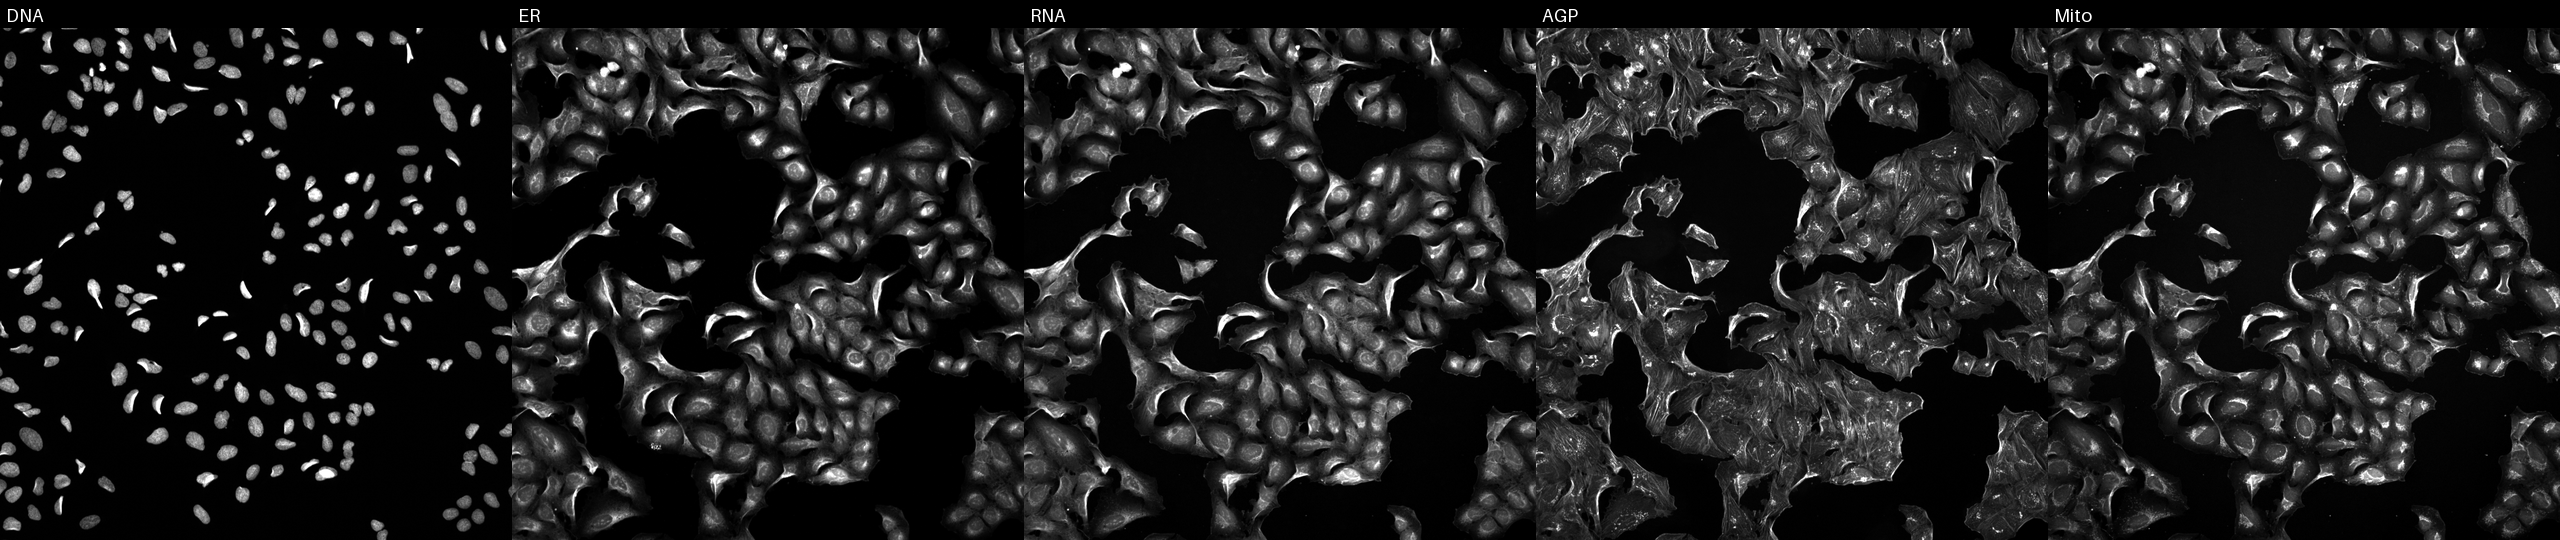
High-content fluorescence microscopy (Cell Painting). Cell line: U2OS. Perturbation: exposed to the positive-control compound NVS-PAK1-1 (JUMP id JCP2022_064022). Channels (left→right): DNA (nuclei); ER (endoplasmic reticulum); RNA (nucleoli and cytoplasmic RNA); AGP (actin cytoskeleton, Golgi, and plasma membrane); Mito (mitochondria).